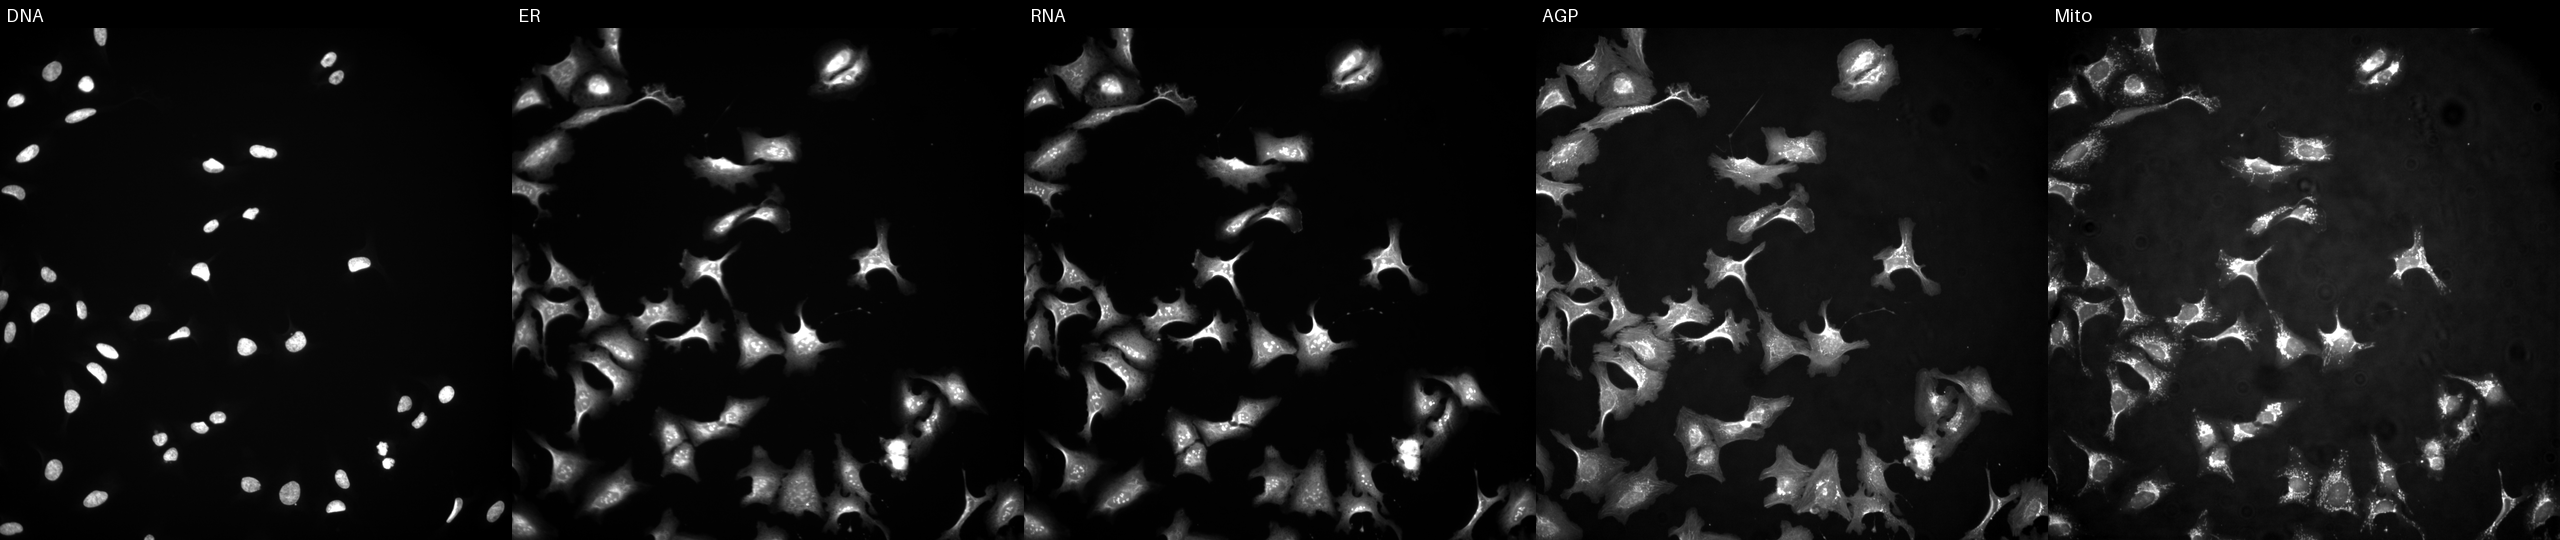
Five-channel Cell Painting image of U2OS cells overexpressing CCDC51 via ORF transduction (JUMP id JCP2022_911747). Channels (left→right): DNA (nuclei); ER (endoplasmic reticulum); RNA (nucleoli and cytoplasmic RNA); AGP (actin cytoskeleton, Golgi, and plasma membrane); Mito (mitochondria).